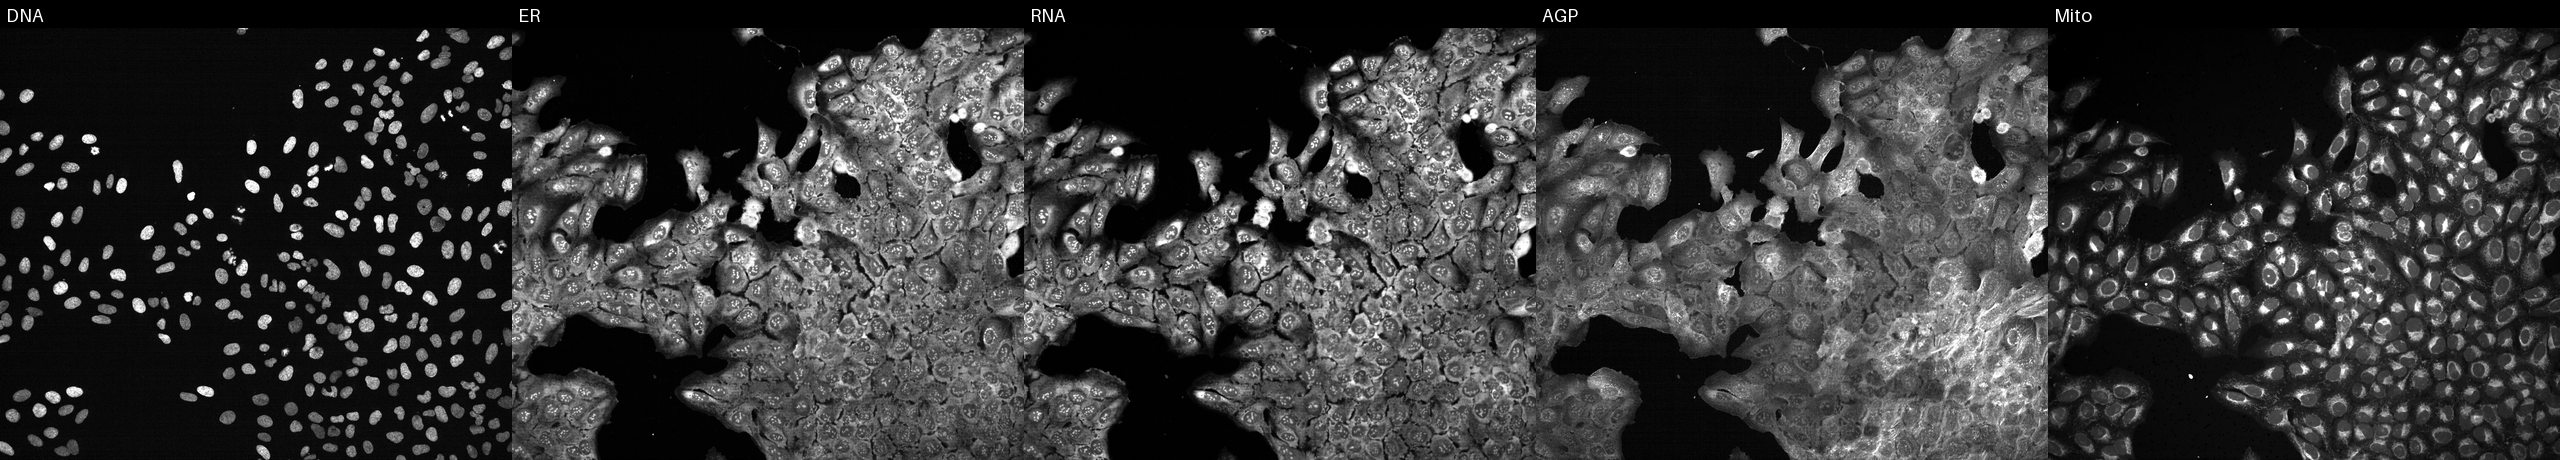
JUMP Cell Painting — CRISPR plate. U2OS cells following CRISPR knockout of ST8SIA3. Channels (left→right): Hoechst 33342, concanavalin A, SYTO 14, phalloidin and WGA, MitoTracker.